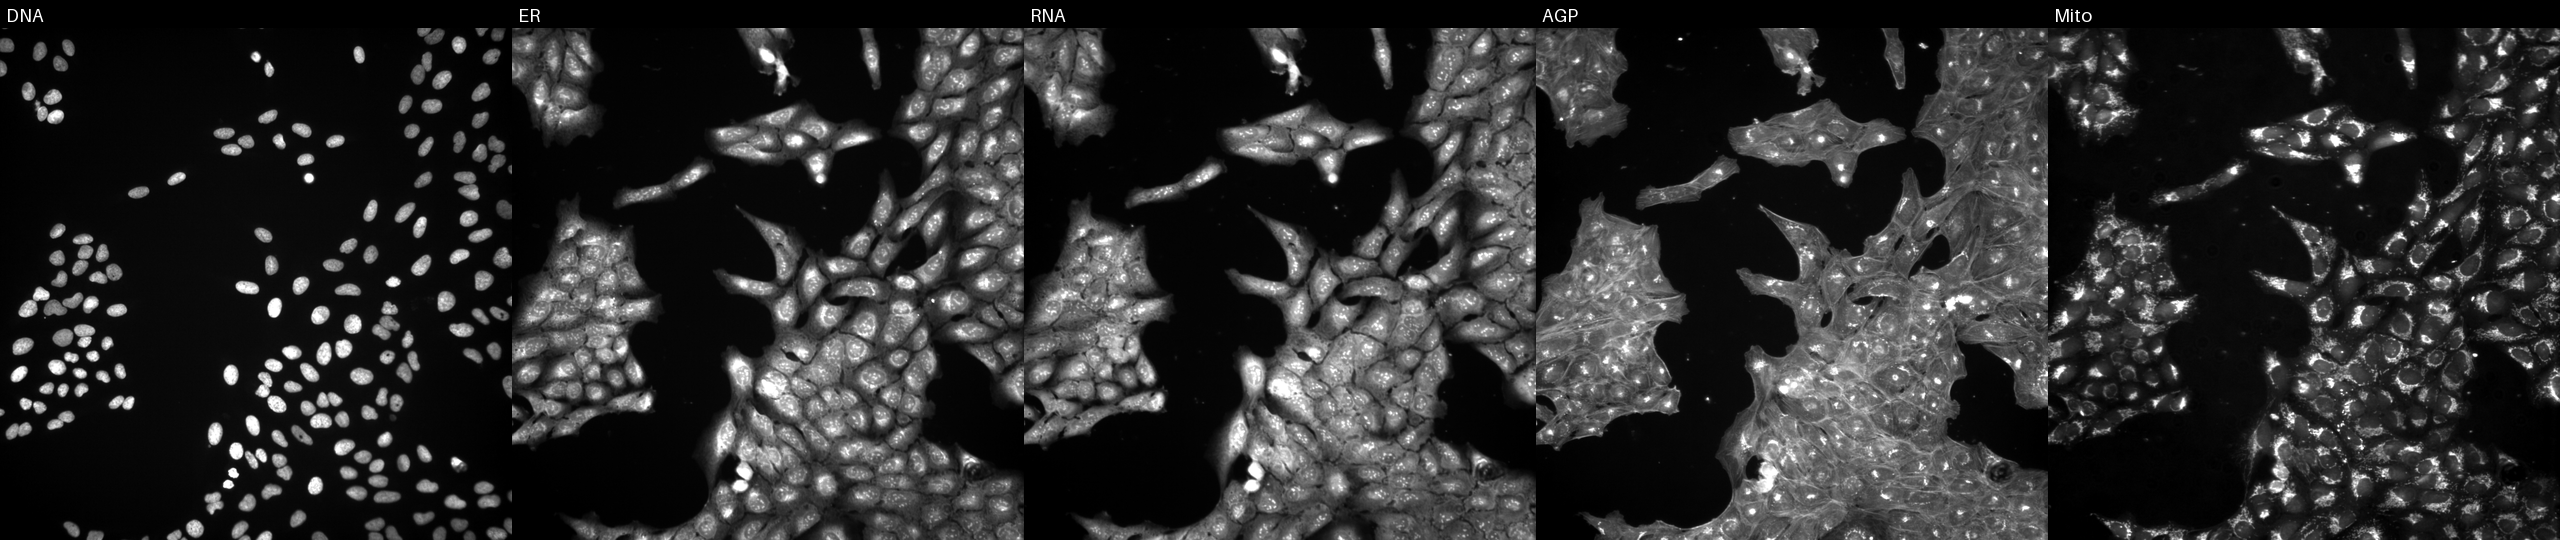
Panels show, left to right, DNA, ER, RNA, AGP, and Mito. U2OS osteosarcoma cells exposed to a small-molecule compound [SMILES: O=C(c1ccc(Cl)cc1)N(Cc1ccccc1)C1CCCCC1] (JUMP id JCP2022_102917). Cell Painting assay, JUMP-CP dataset.